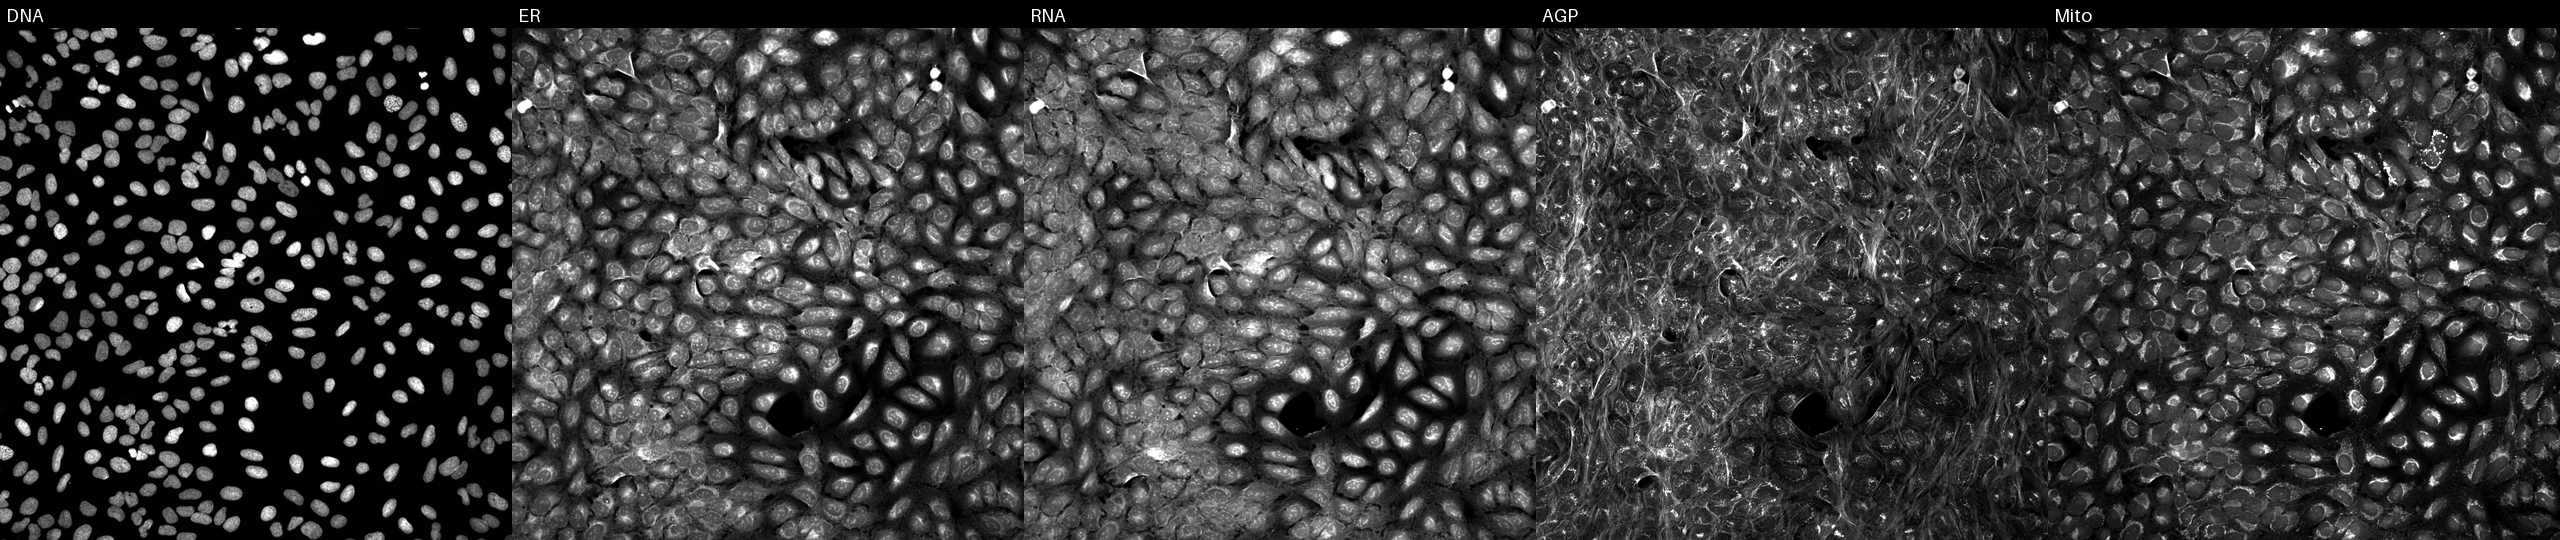
The five panels, left to right, show DNA, ER, RNA, AGP, and Mito. U2OS osteosarcoma cells exposed to a small-molecule compound (InChIKey OUZWUKMCLIBBOG-UHFFFAOYSA-N) (JUMP id JCP2022_066287). Cell Painting assay, JUMP-CP dataset.